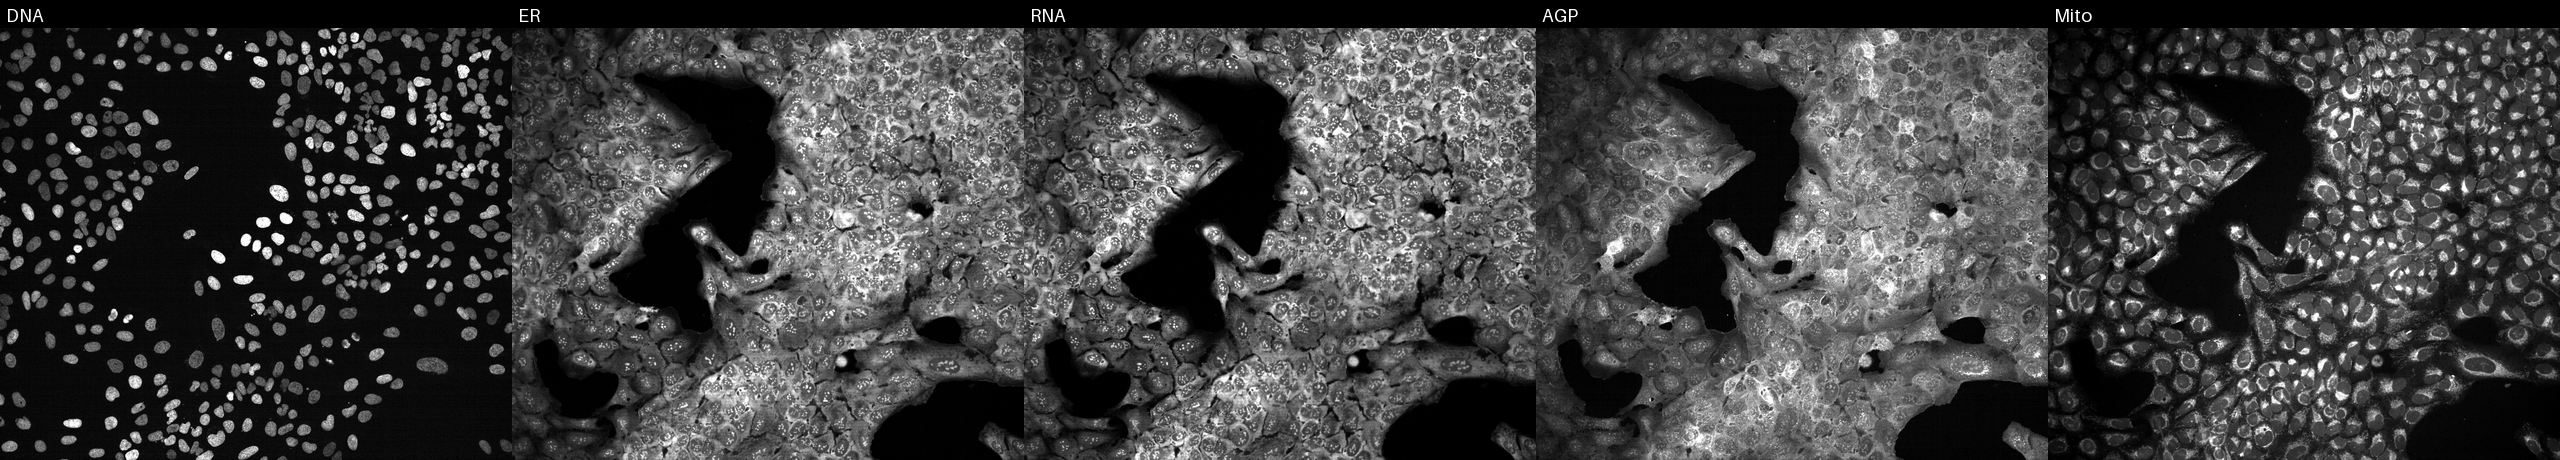
U2OS cells, Cell Painting assay, with GSTK1 knocked out by CRISPR (JUMP id JCP2022_802939). Channels (left→right): DNA, ER, RNA, AGP, and Mito. Each panel is percentile-stretched 16-bit fluorescence.